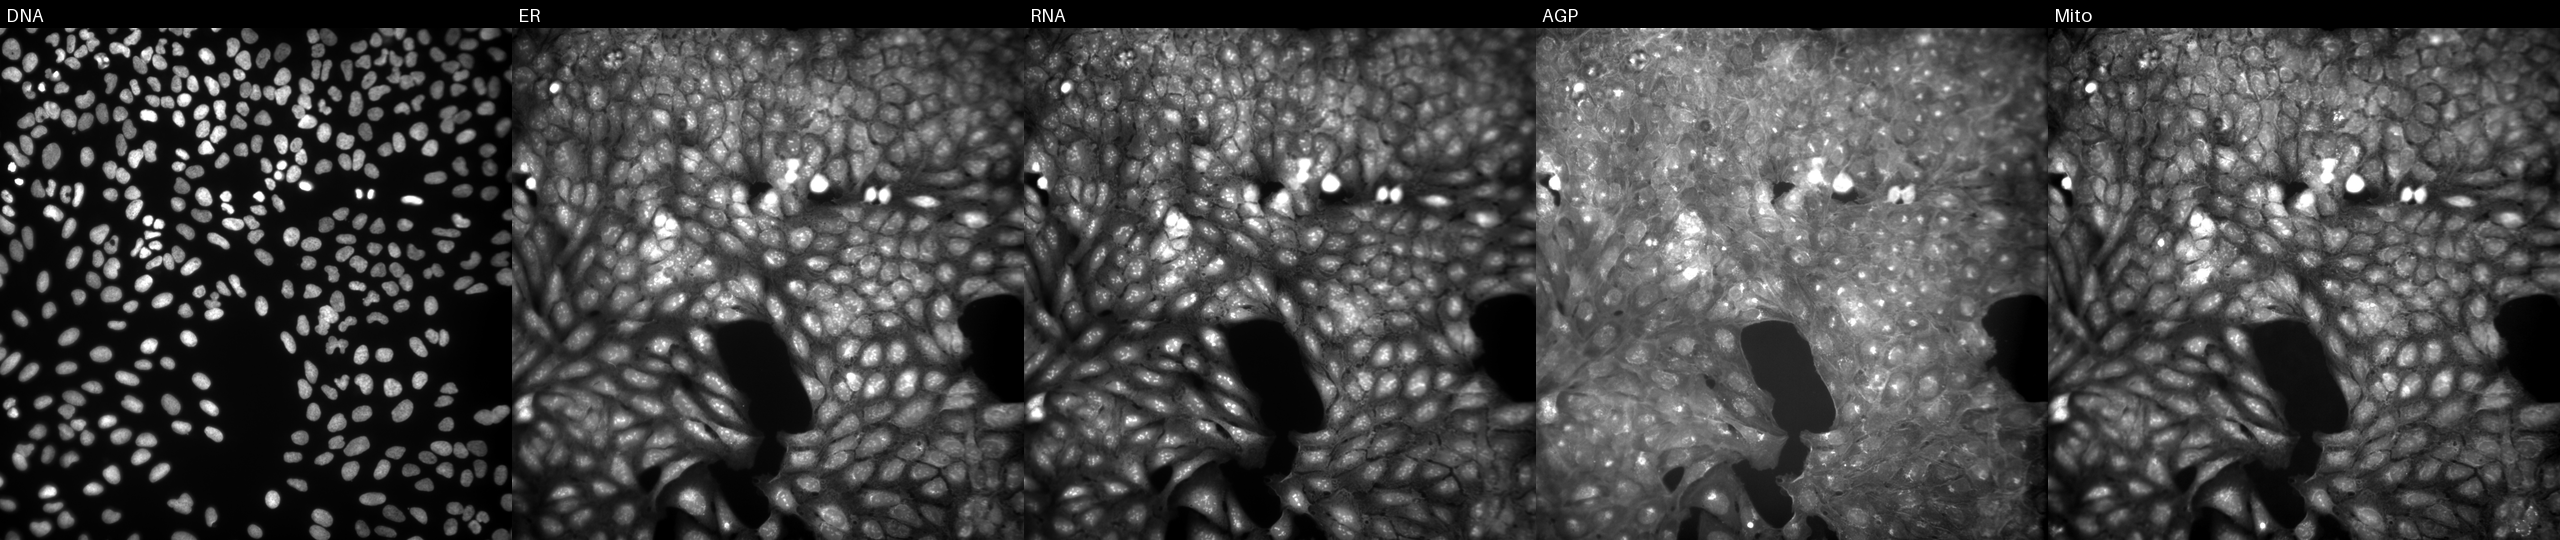
Panels show, left to right, DNA, ER, RNA, AGP, and Mito. U2OS osteosarcoma cells exposed to DMSO alone as a negative control. Cell Painting assay, JUMP-CP dataset. Source 9, plate GR00003382, well D47.